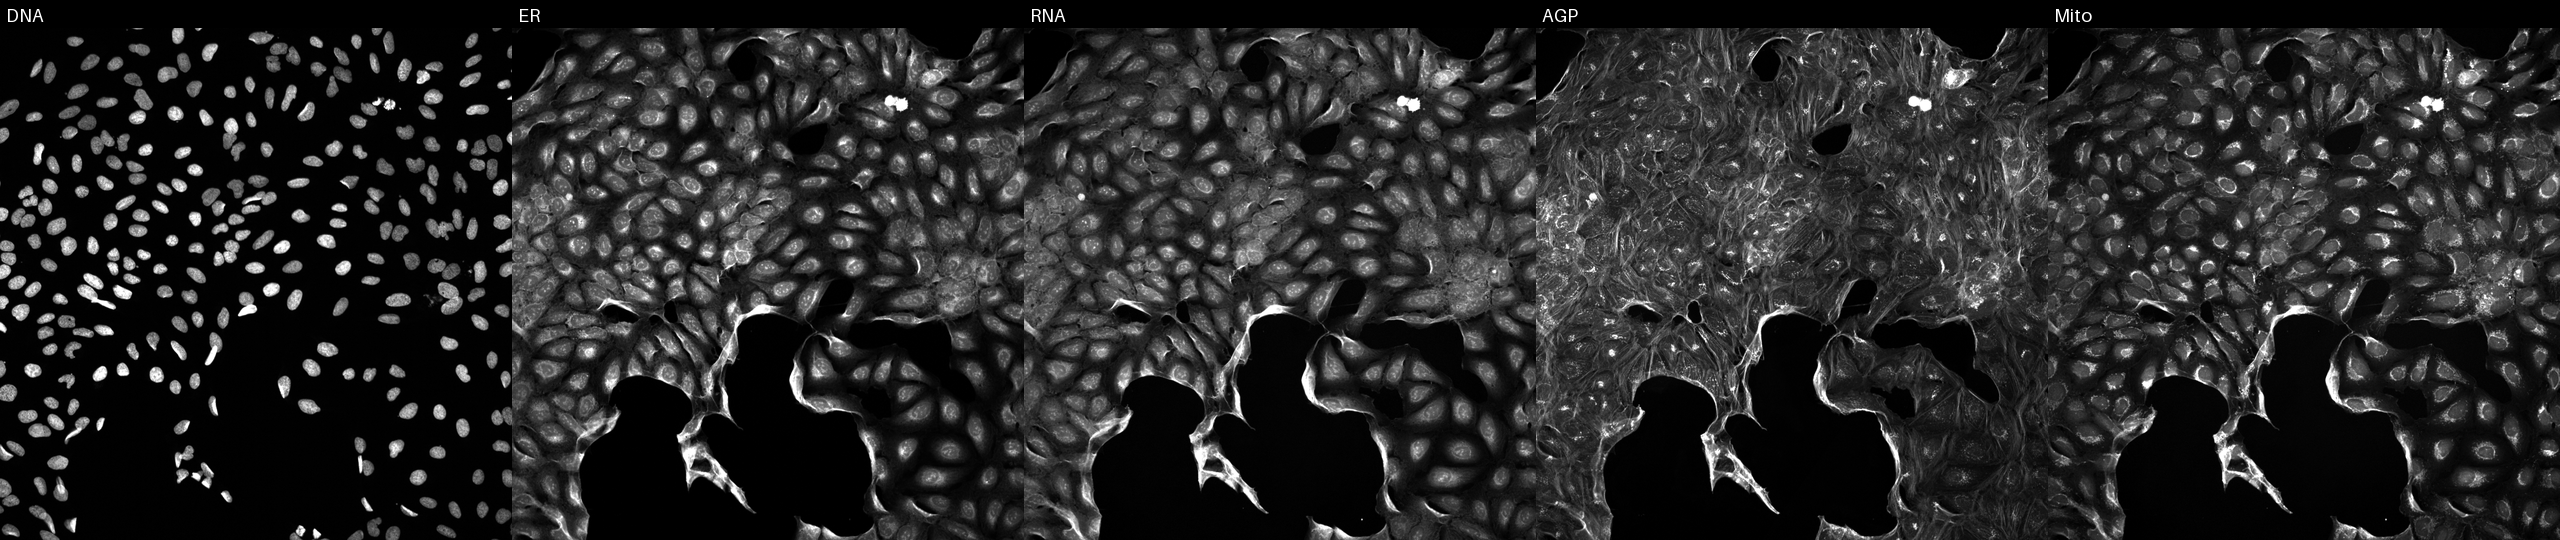
From left to right: Hoechst 33342, concanavalin A, SYTO 14, phalloidin and WGA, MitoTracker. U2OS osteosarcoma cells perturbed with a small-molecule compound (InChIKey WJBLNOPPDWQMCH-UHFFFAOYSA-N). Cell Painting assay, JUMP-CP dataset. Source 5, plate ACPJUM012, well O02.